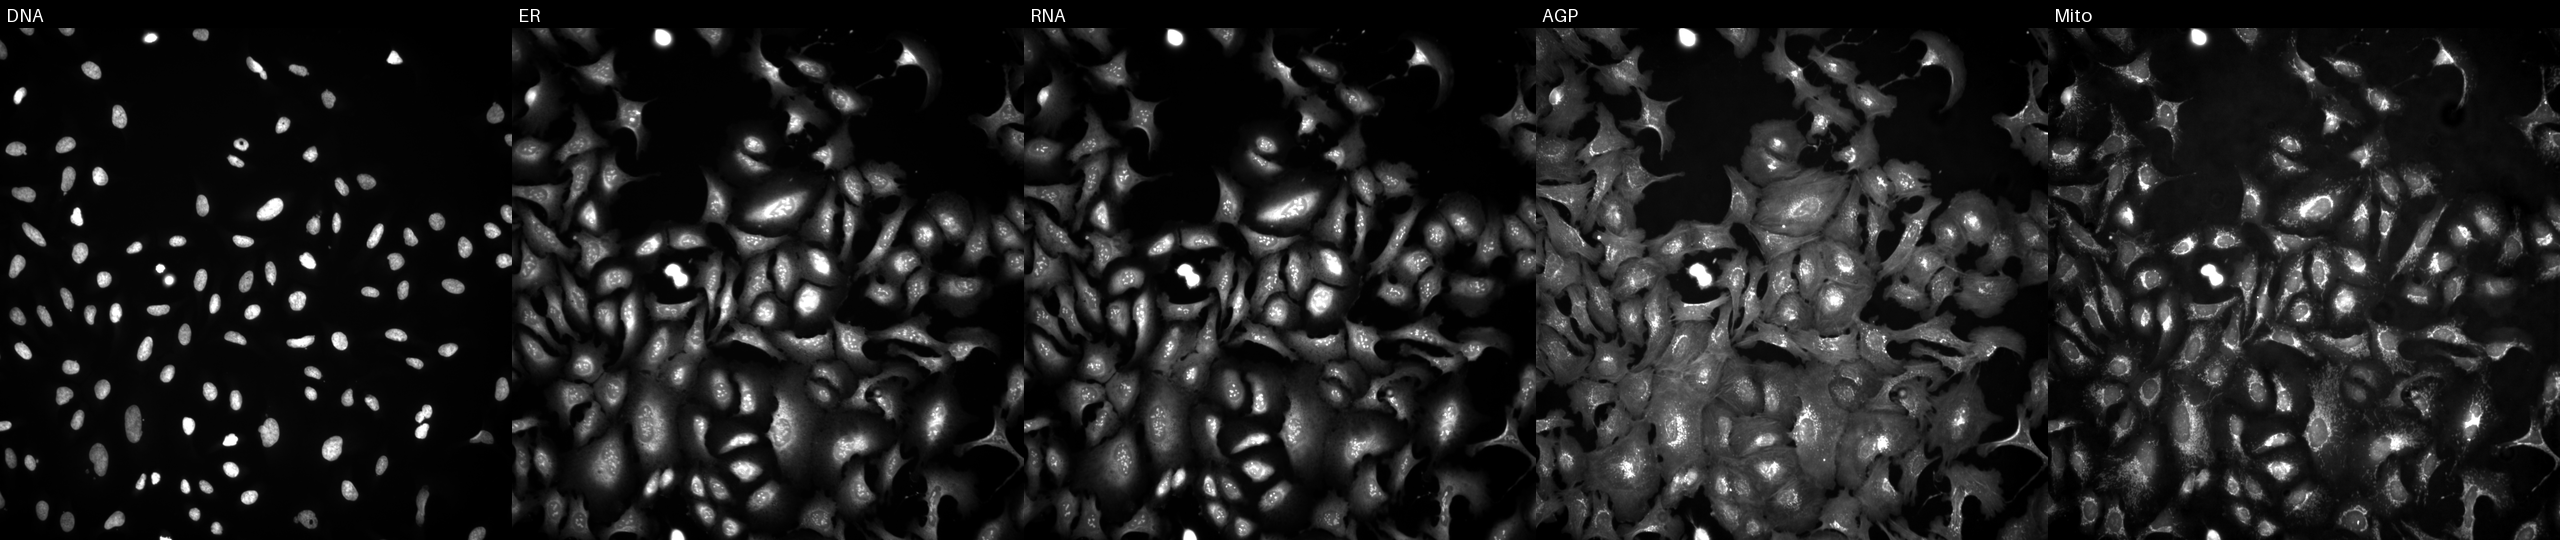
JUMP Cell Painting — ORF plate. U2OS cells in an empty control well (no perturbation) (JUMP id JCP2022_999999). From left to right: Hoechst 33342, concanavalin A, SYTO 14, phalloidin and WGA, MitoTracker. Source 4, plate BR00123945, well E04.